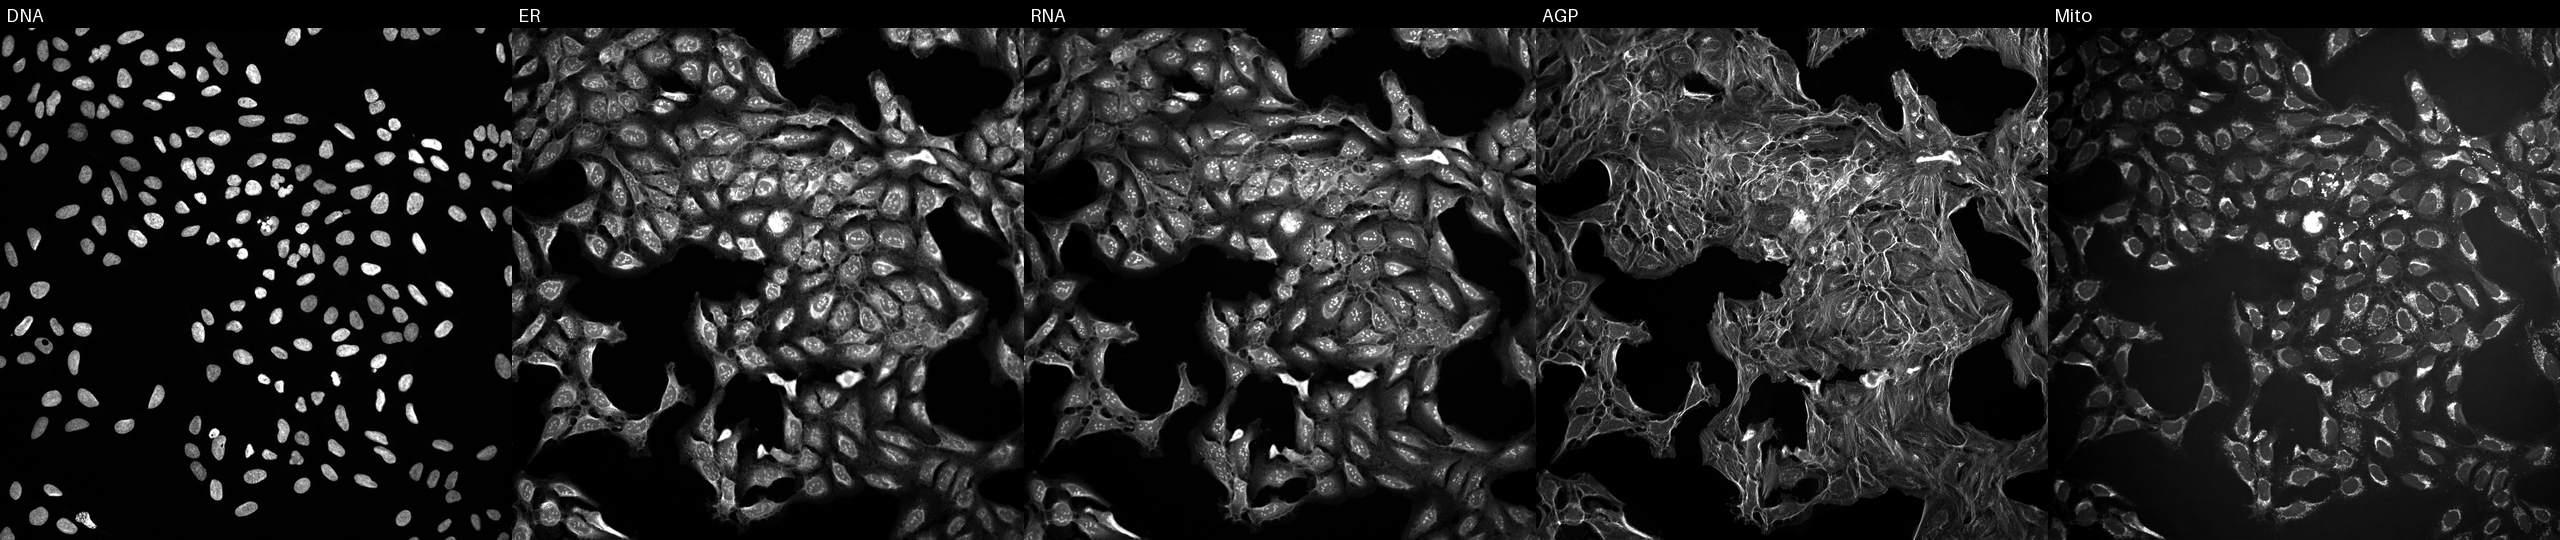
Five-channel Cell Painting image of U2OS cells exposed to a small-molecule compound (InChIKey TZDUHAJSIBHXDL-UHFFFAOYSA-N). Panels show, left to right, DNA, ER, RNA, AGP, and Mito.